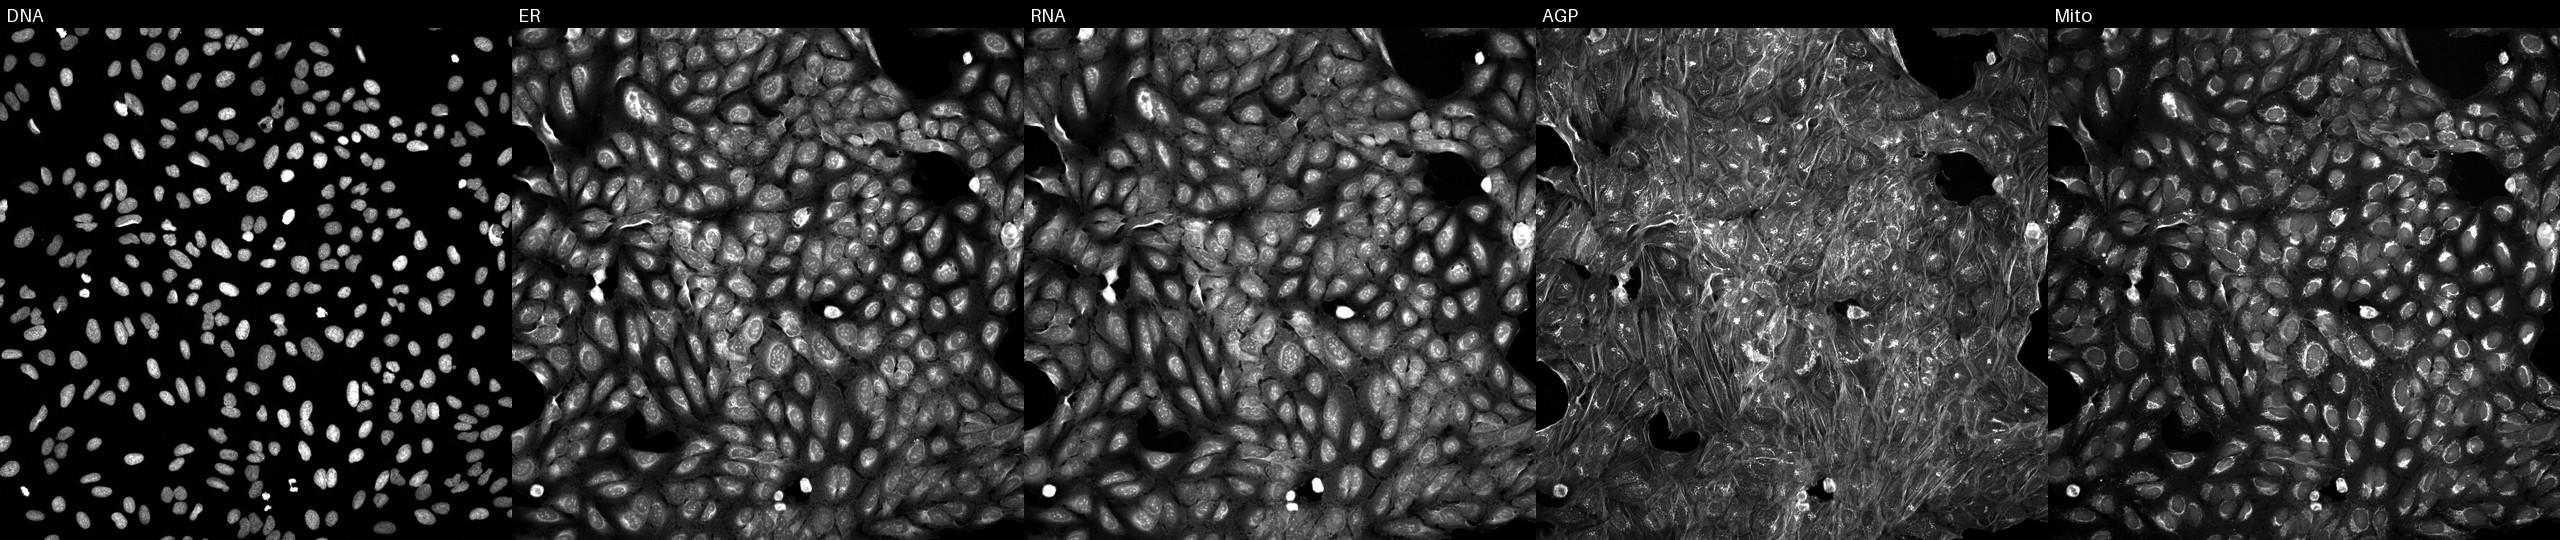
U2OS cells, Cell Painting assay, treated with a small-molecule compound (InChIKey WRLVHADVOGFZOZ-UHFFFAOYSA-N) [SMILES: CCOc1ccccc1N=Nc1c(C)[nH]n(-c2nc(-c3ccccc3)cs2)c1=O]. From left to right: DNA (nuclei); ER (endoplasmic reticulum); RNA (nucleoli and cytoplasmic RNA); AGP (actin cytoskeleton, Golgi, and plasma membrane); Mito (mitochondria). Each panel is percentile-stretched 16-bit fluorescence.